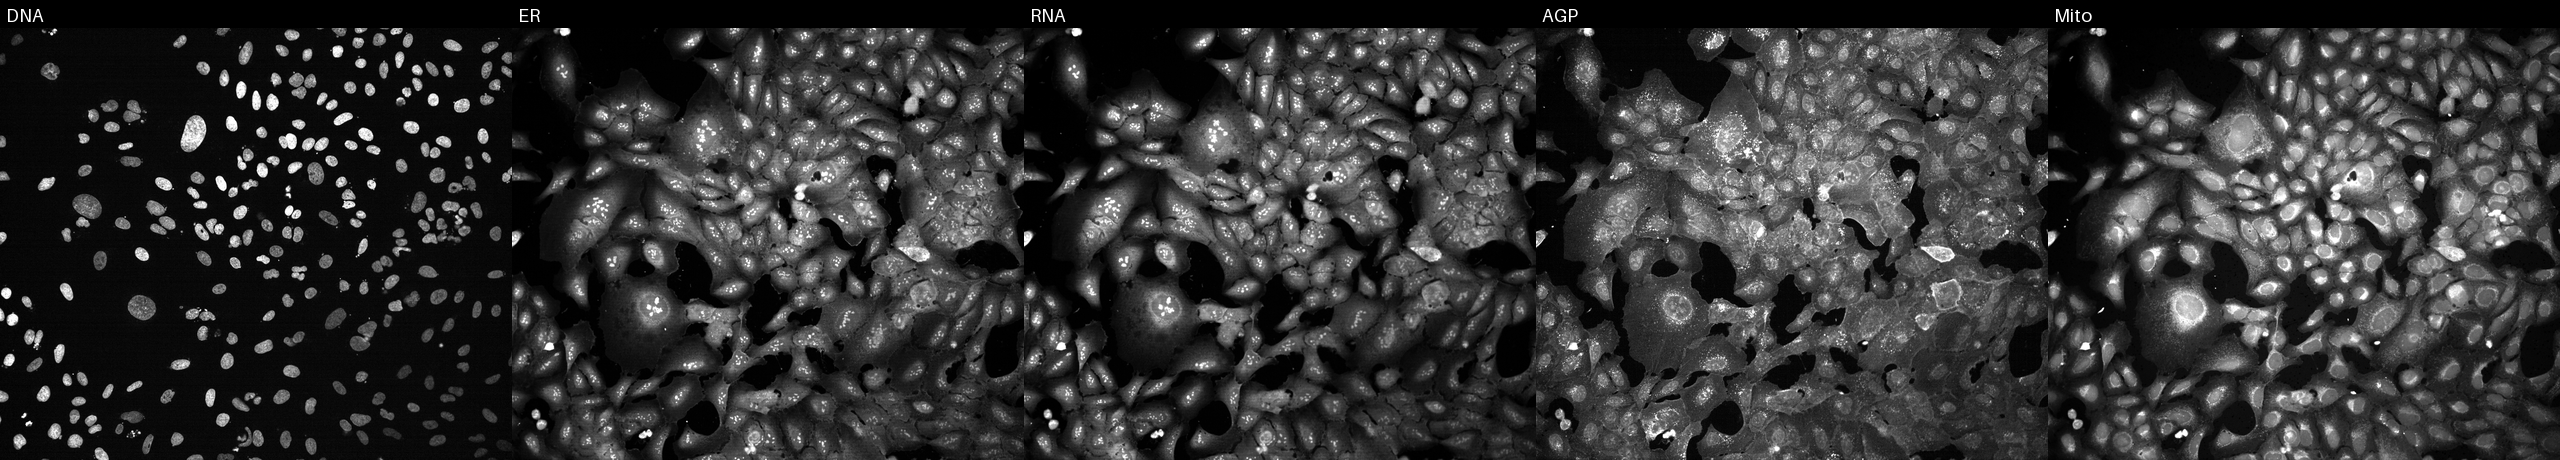
This image strip shows the five Cell Painting channels for a single field of U2OS cells CRISPR-edited to disrupt KLRG1 (JUMP id JCP2022_803735). The five panels, left to right, show DNA, ER, RNA, AGP, and Mito. Source 13, plate CP-CC9-R1-01, well G19.